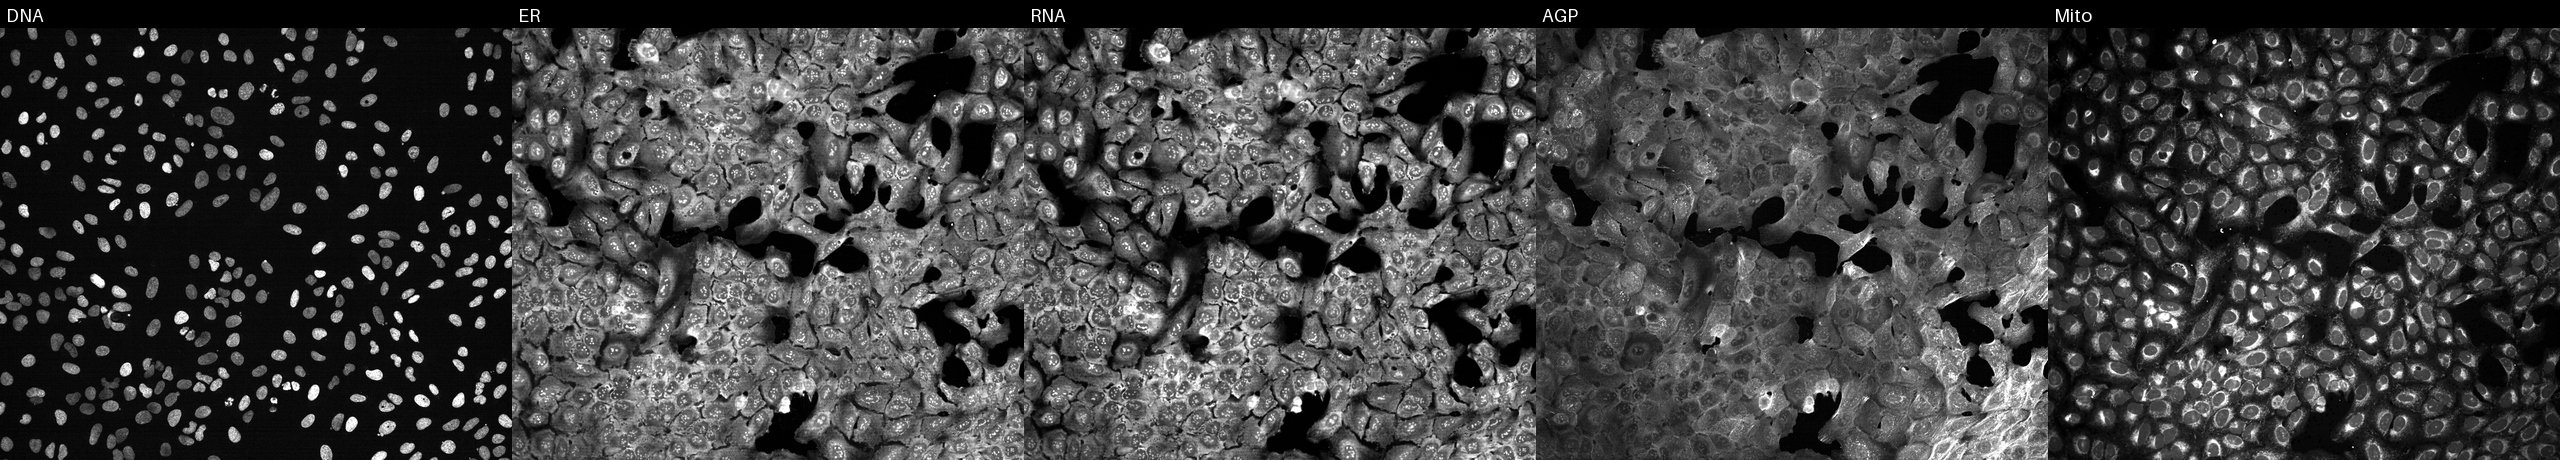
Panels show, left to right, DNA, ER, RNA, AGP, and Mito. U2OS osteosarcoma cells with GYPC knocked out by CRISPR (JUMP id JCP2022_802990). Cell Painting assay, JUMP-CP dataset.